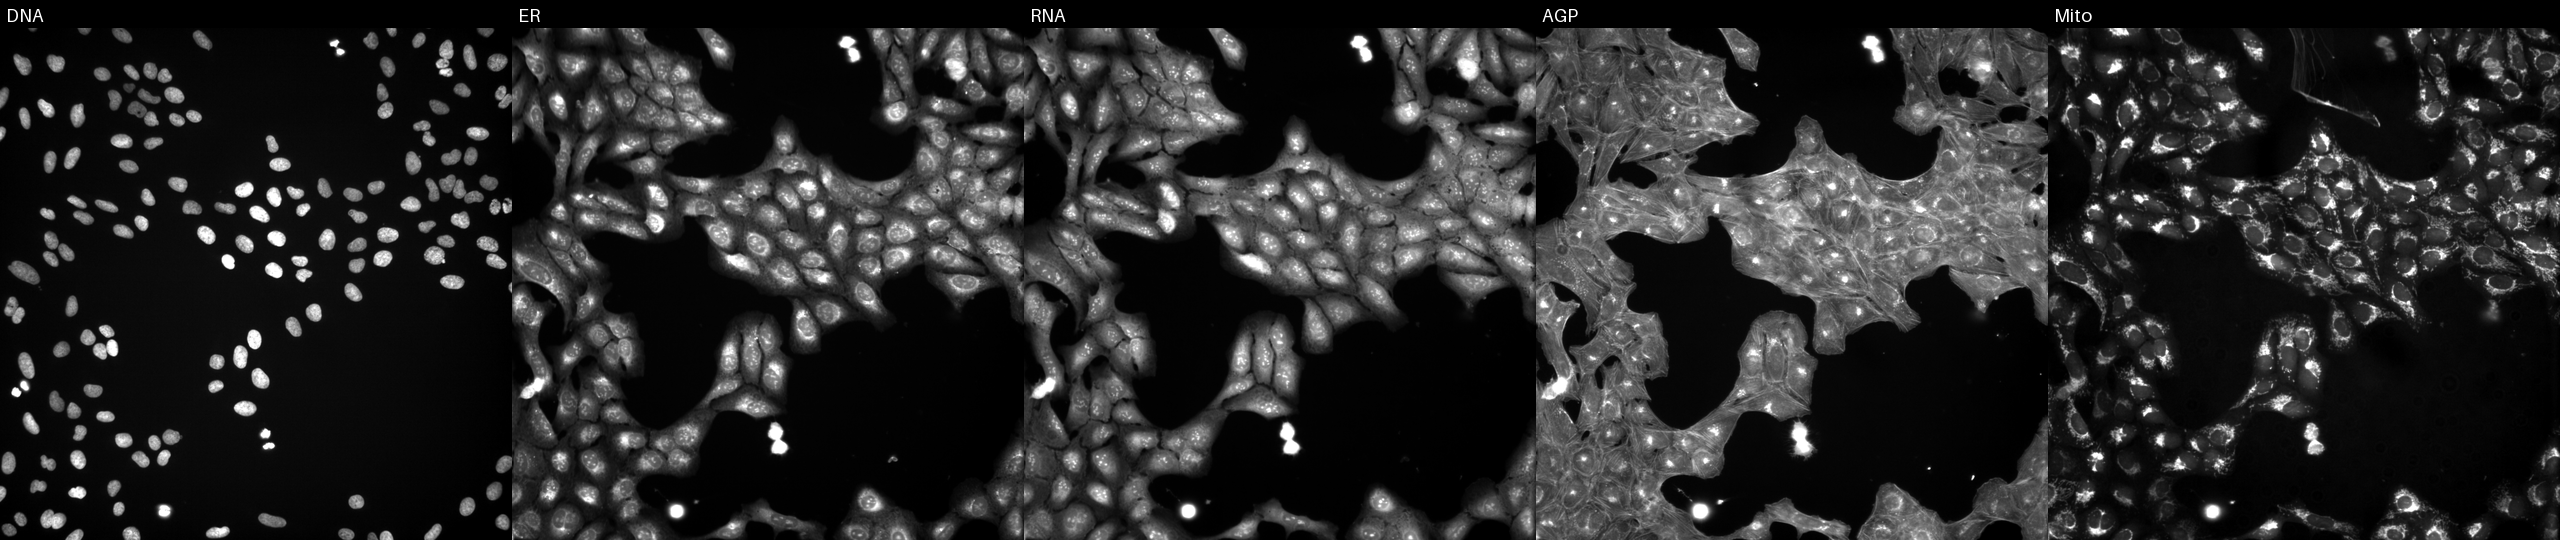
This image strip shows the five Cell Painting channels for a single field of U2OS cells treated with a small-molecule compound (InChIKey LXANPKRCLVQAOG-UHFFFAOYSA-N) (JUMP id JCP2022_052259). From left to right: DNA, ER, RNA, AGP, and Mito.